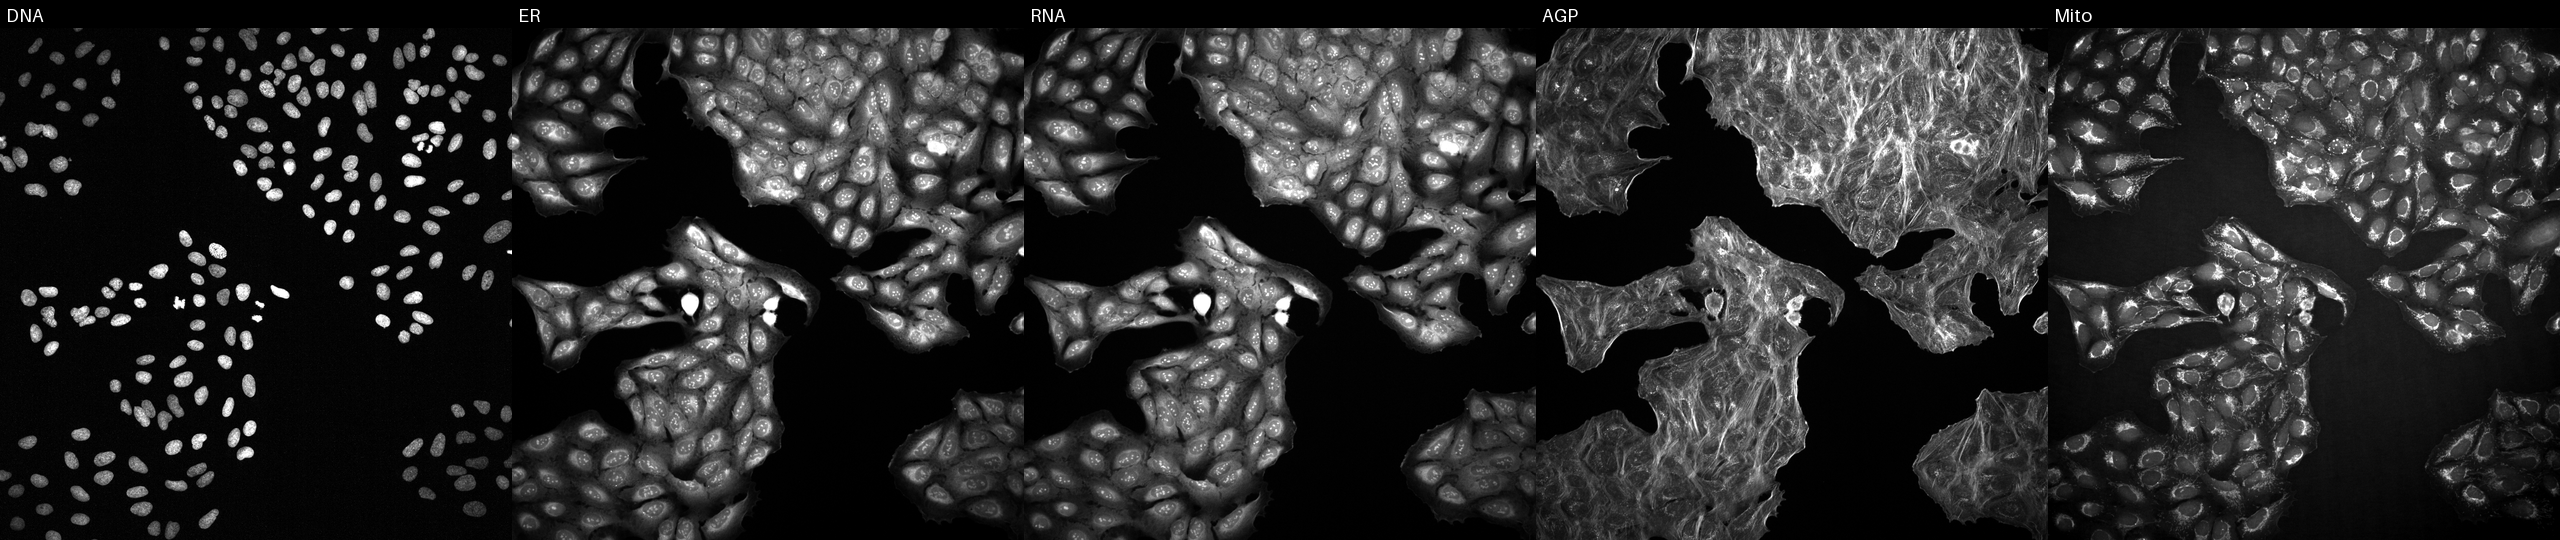
U2OS cells, Cell Painting assay, with an unidentified perturbation (not annotated in JUMP metadata). The five panels, left to right, show DNA, ER, RNA, AGP, and Mito. Each panel is percentile-stretched 16-bit fluorescence.